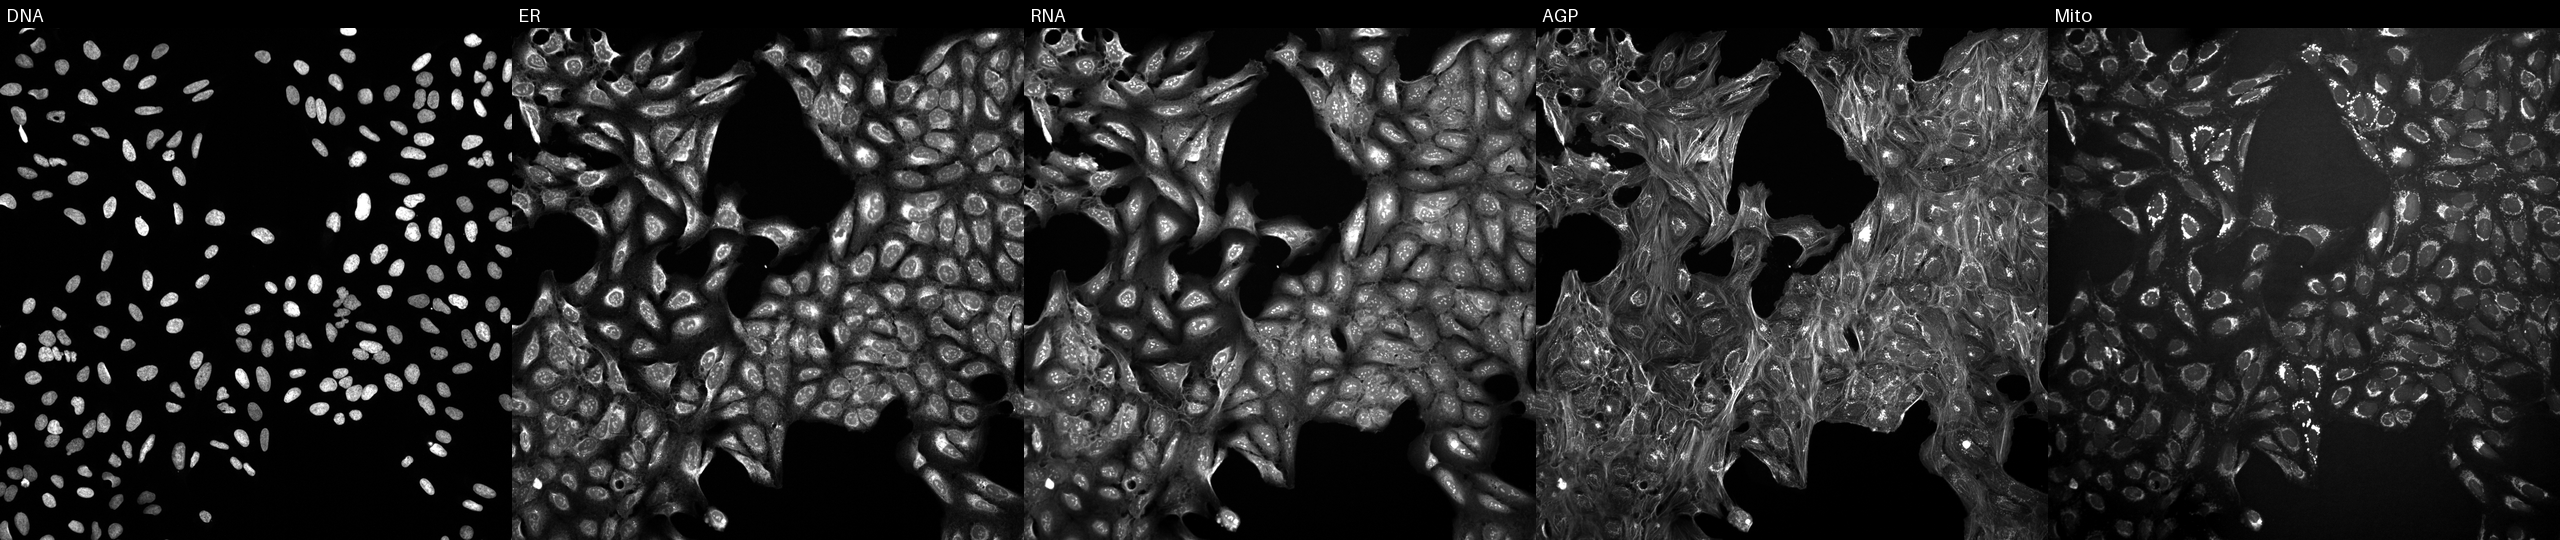
Five-channel Cell Painting image of U2OS cells perturbed with a small-molecule compound (JUMP id JCP2022_024331). Channels (left→right): DNA (nuclei); ER (endoplasmic reticulum); RNA (nucleoli and cytoplasmic RNA); AGP (actin cytoskeleton, Golgi, and plasma membrane); Mito (mitochondria).